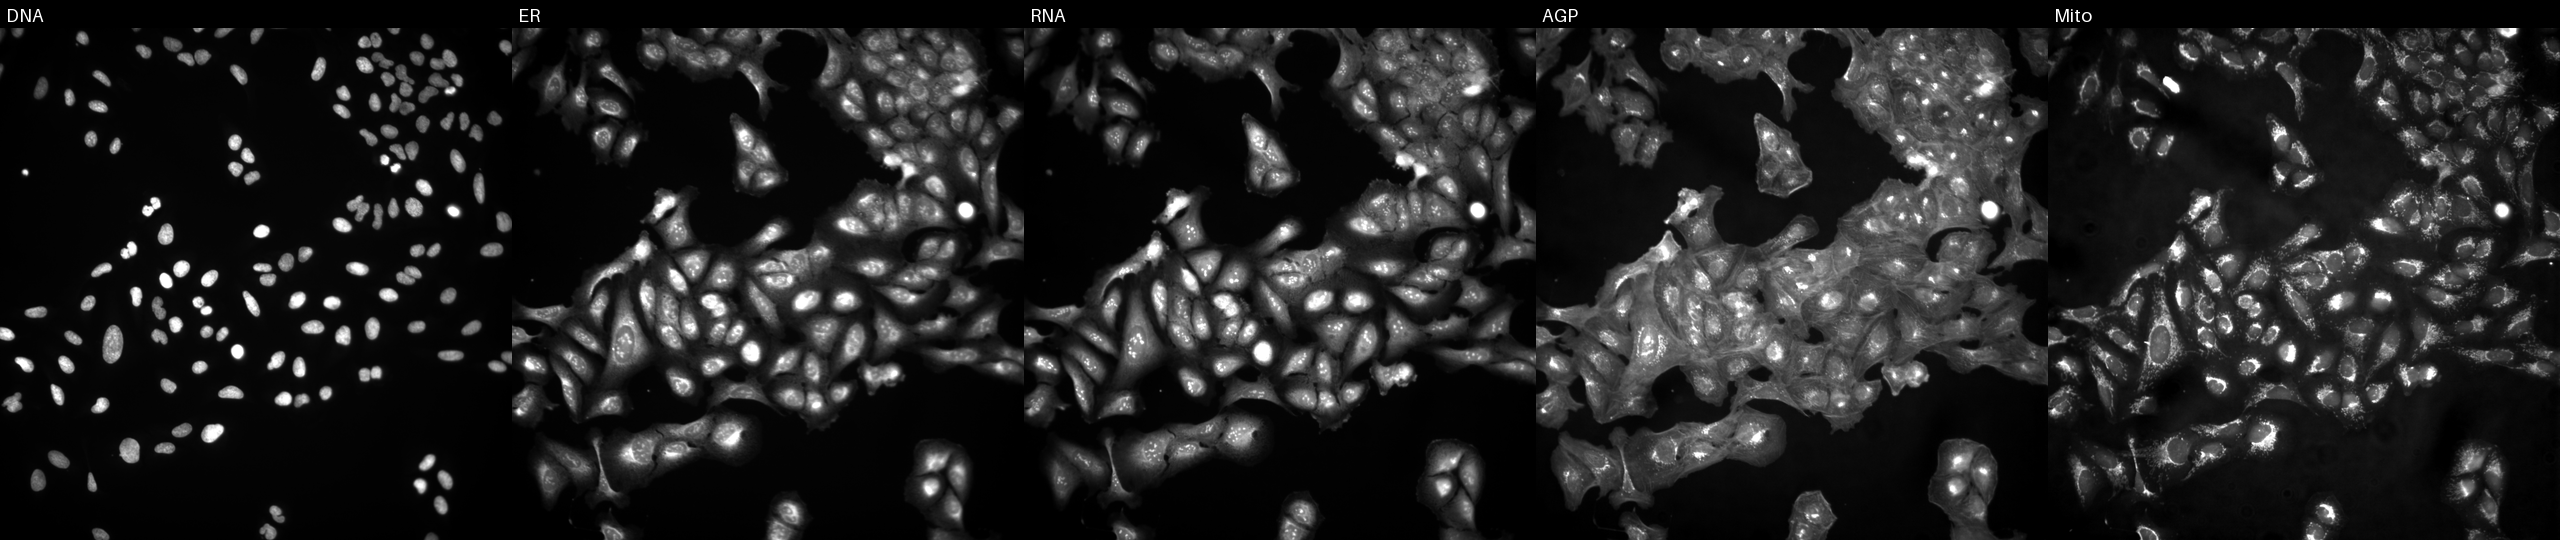
This image strip shows the five Cell Painting channels for a single field of U2OS cells in an empty control well (no perturbation) (JUMP id JCP2022_999999). Panels show, left to right, Hoechst 33342, concanavalin A, SYTO 14, phalloidin and WGA, MitoTracker.